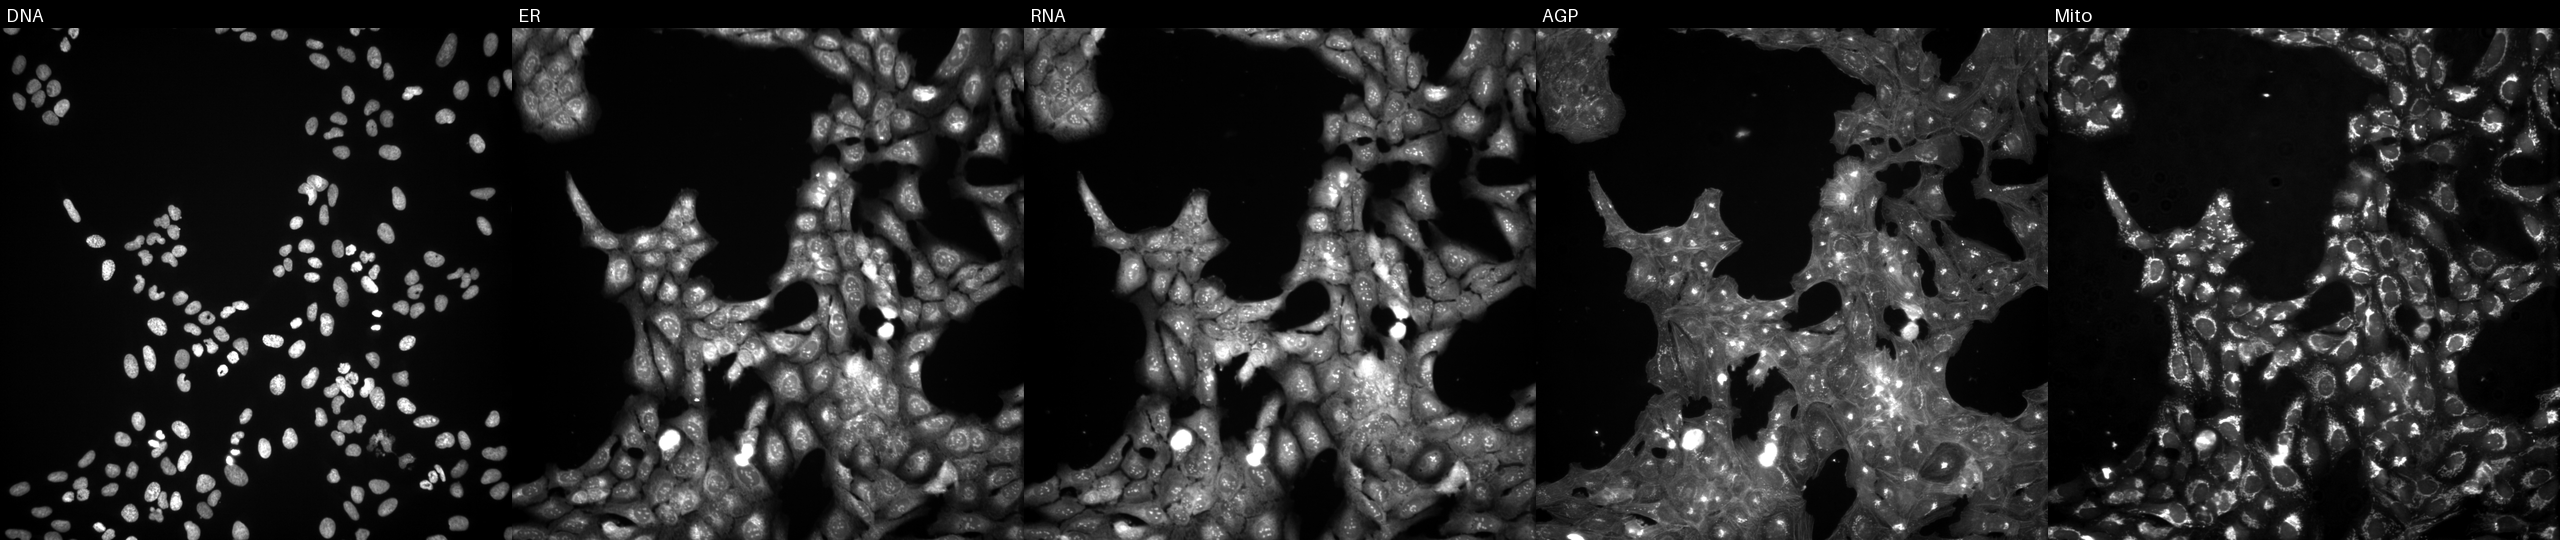
JUMP Cell Painting — TARGET2 plate. U2OS cells perturbed with a small-molecule compound (InChIKey JDKKNQACNITFEA-UHFFFAOYSA-N) [SMILES: CC(=O)C1NC(=O)C(CCCCN)NC(=O)C(Cc2c[nH]c3ccccc23)NC(=O)C(Cc2ccccc2)NC(=O)C(NC(=O)C(N)Cc2ccccc2)CSSCC(C(=O)NC(CO)C(C)O)NC1O]. The five panels, left to right, show Hoechst 33342, concanavalin A, SYTO 14, phalloidin and WGA, MitoTracker. Source 3, plate JCPQC052, well O10.